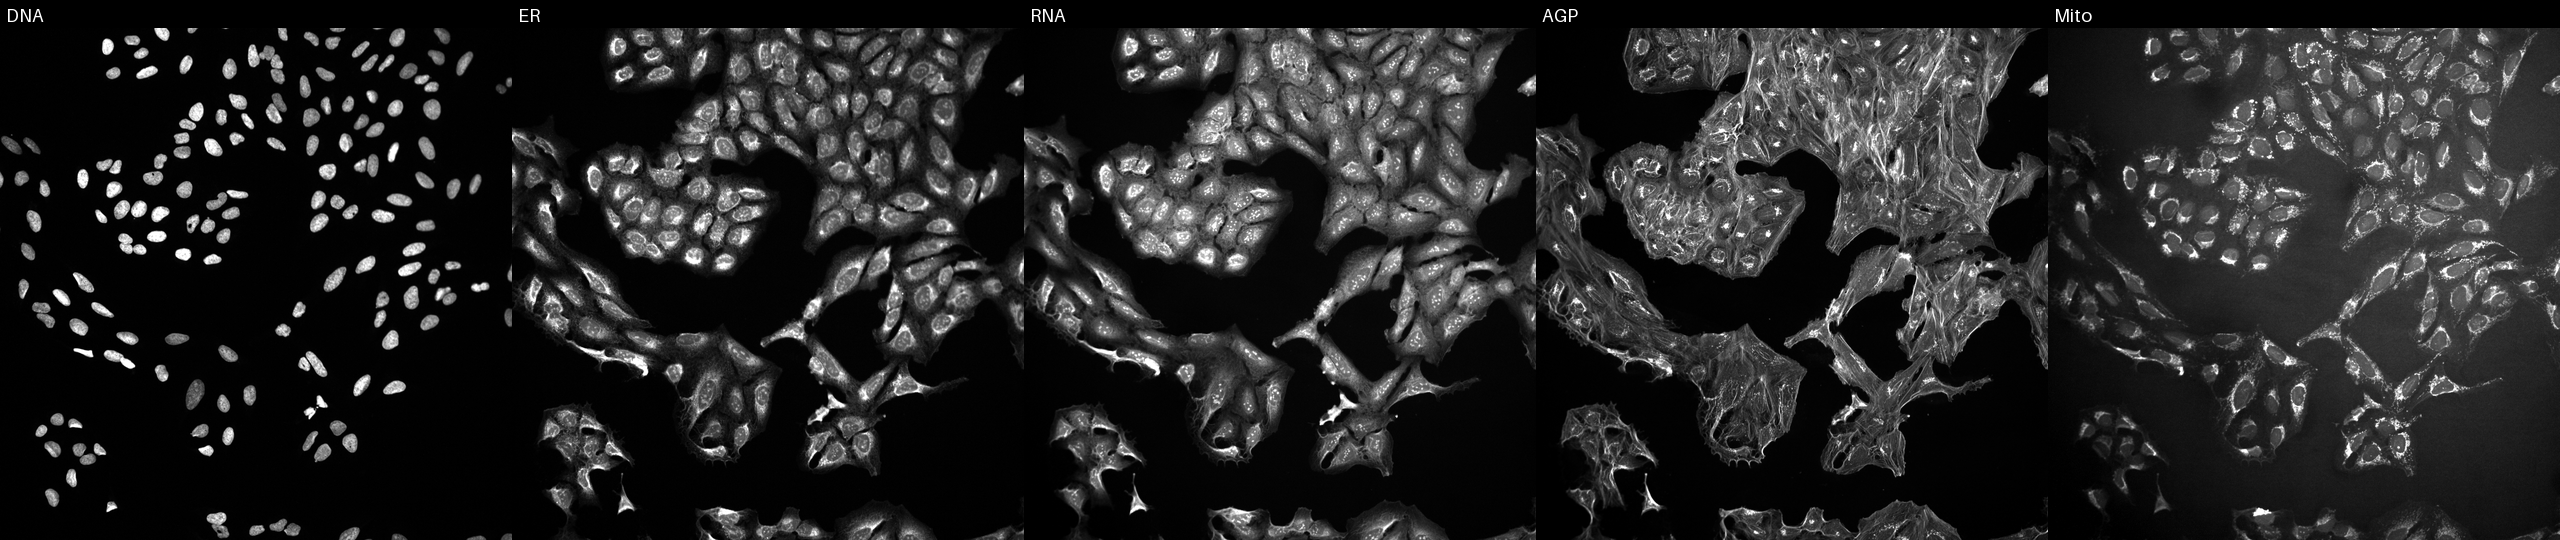
JUMP Cell Painting — COMPOUND plate. U2OS cells treated with a small-molecule compound (InChIKey WKXGKTCQTYCAJY-UHFFFAOYSA-N). Channels (left→right): DNA, ER, RNA, AGP, and Mito. Source 10, plate Dest210531-152324, well F17.